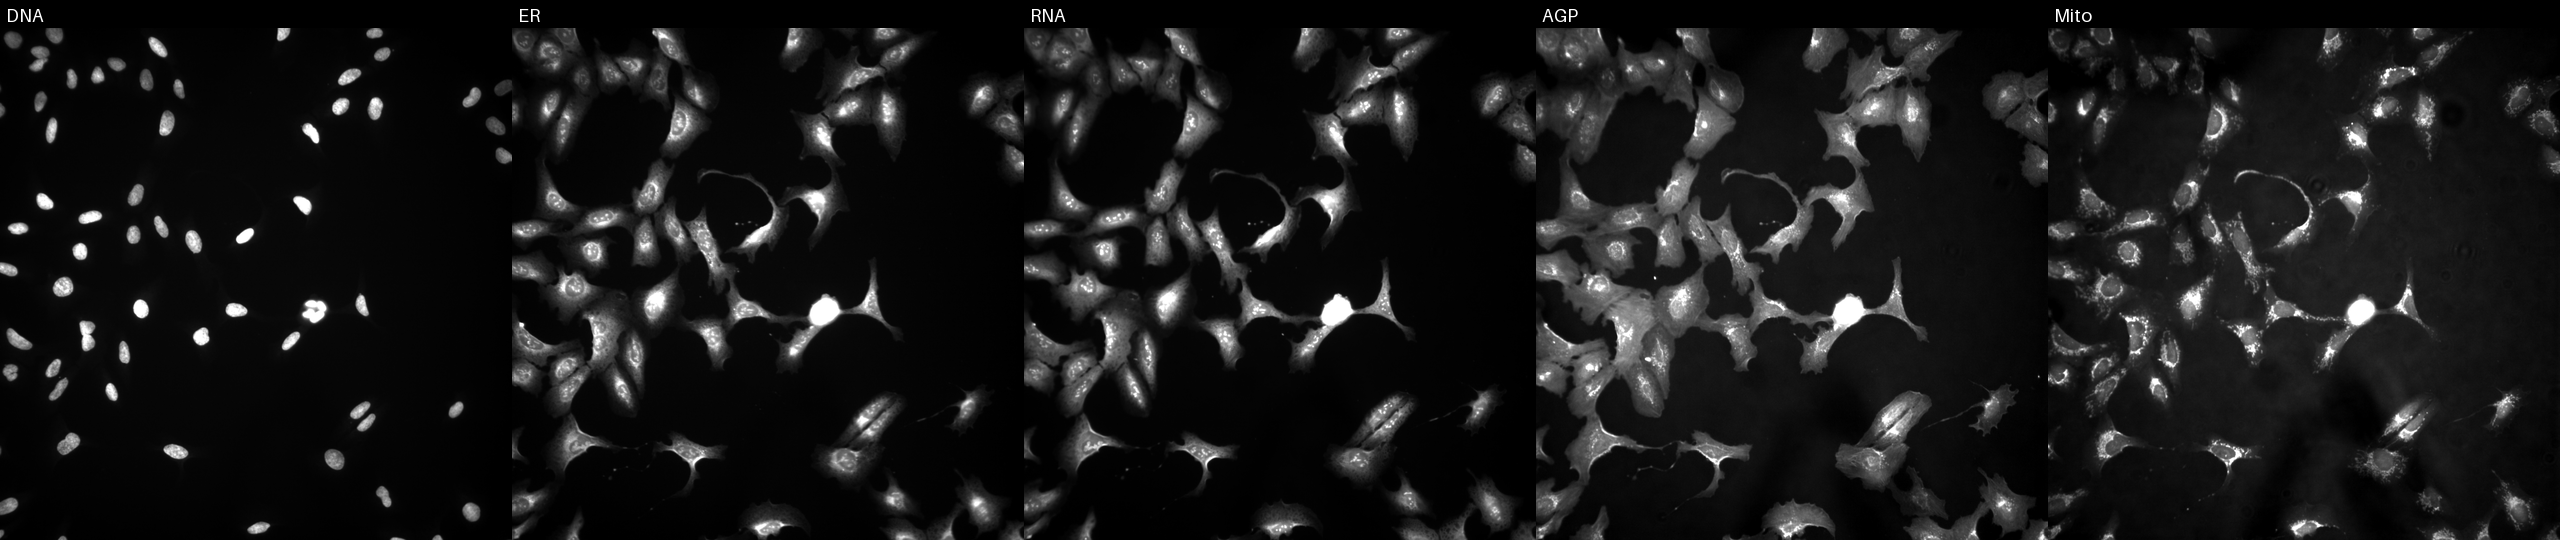
JUMP Cell Painting — ORF plate. U2OS cells with APOL2 overexpressed (ORF). The five panels, left to right, show Hoechst 33342, concanavalin A, SYTO 14, phalloidin and WGA, MitoTracker.